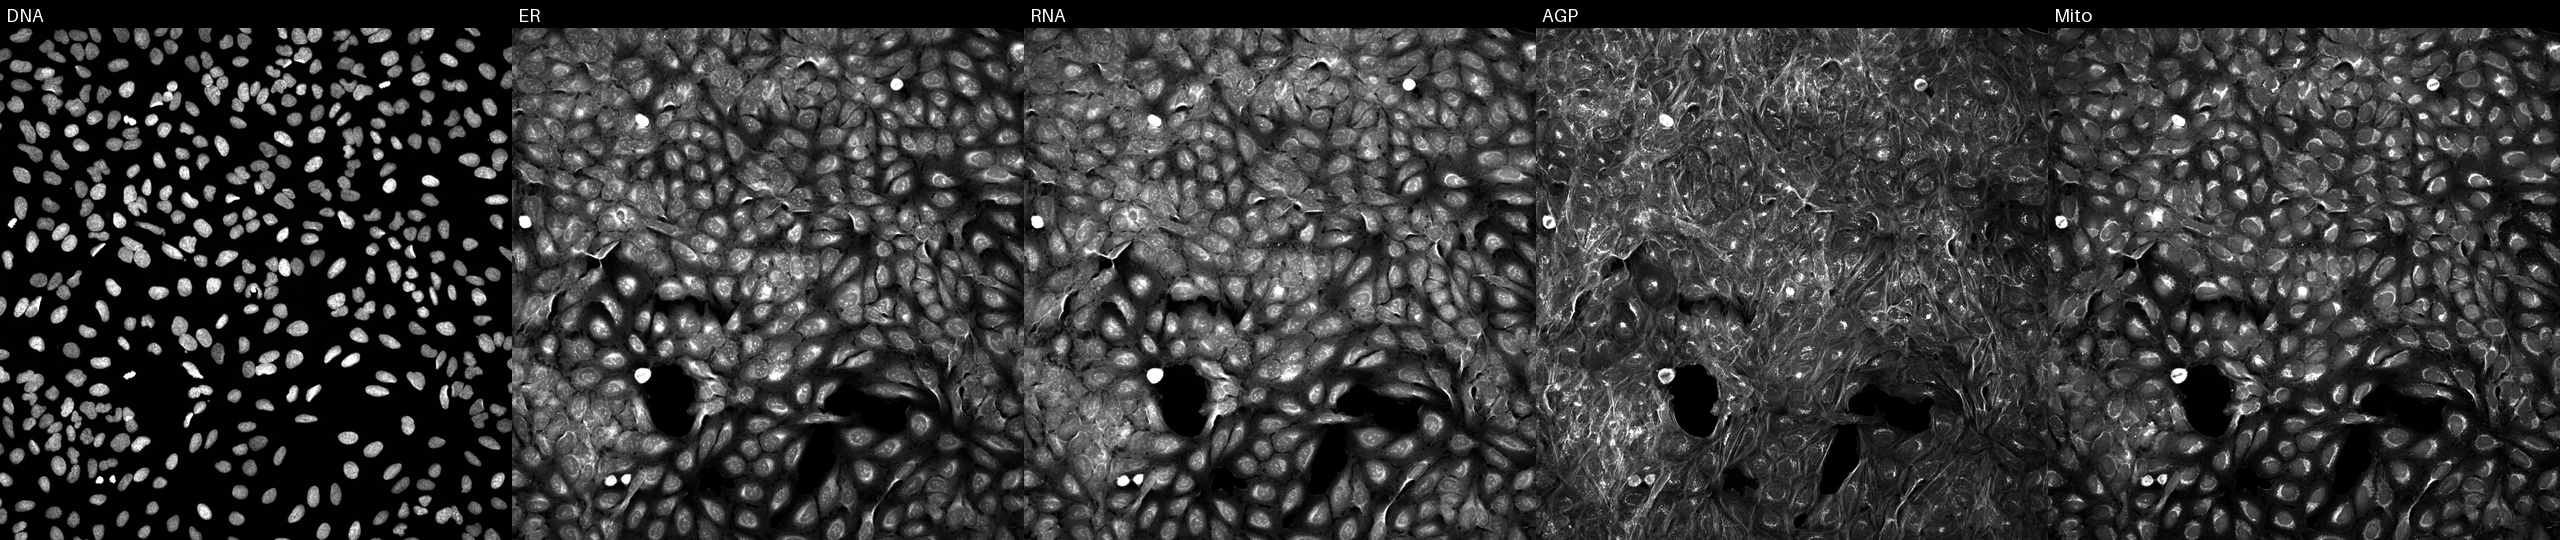
U2OS cells, Cell Painting assay, exposed to the positive-control compound aloxistatin (JUMP id JCP2022_085227). The five panels, left to right, show Hoechst 33342, concanavalin A, SYTO 14, phalloidin and WGA, MitoTracker. Each panel is percentile-stretched 16-bit fluorescence.